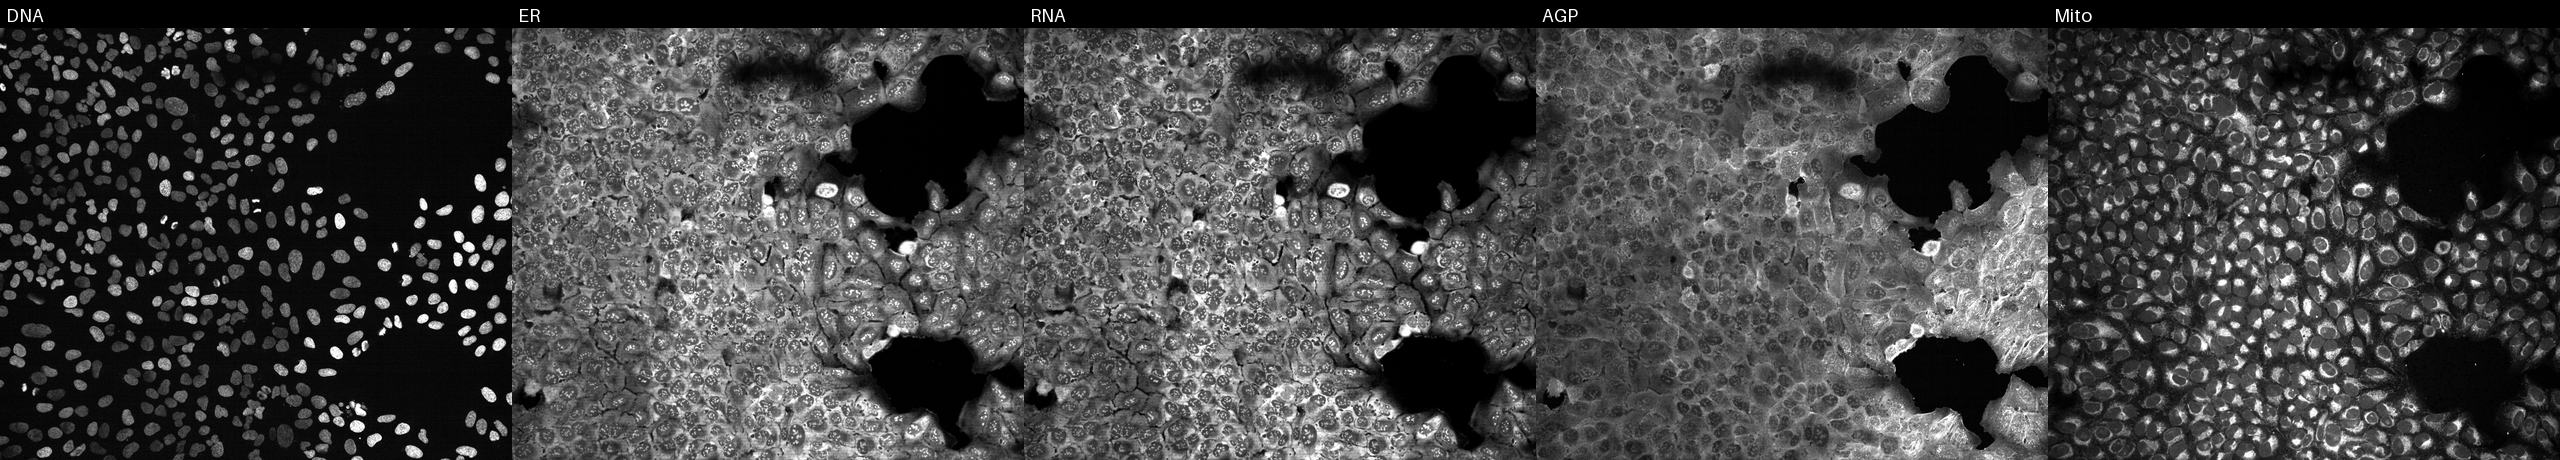
This image strip shows the five Cell Painting channels for a single field of U2OS cells following CRISPR knockout of PLA2G4F. From left to right: Hoechst 33342, concanavalin A, SYTO 14, phalloidin and WGA, MitoTracker. Source 13, plate CP-CC9-R3-02, well C03.